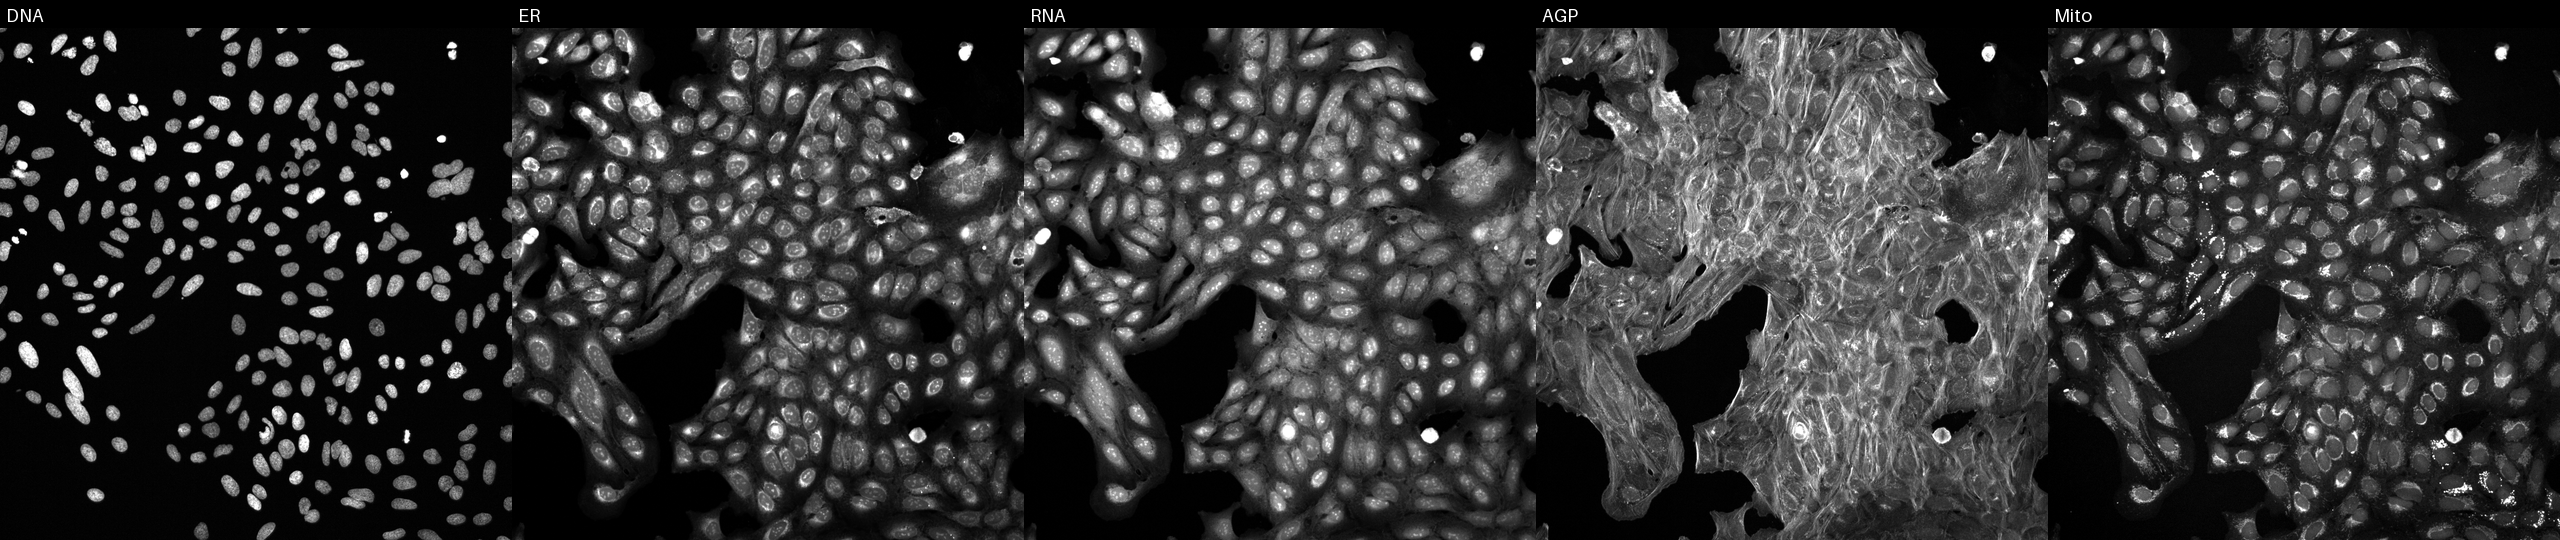
Five-channel Cell Painting image of U2OS cells treated with a small-molecule compound. From left to right: Hoechst 33342, concanavalin A, SYTO 14, phalloidin and WGA, MitoTracker. Source 6, plate 110000294901, well K15.